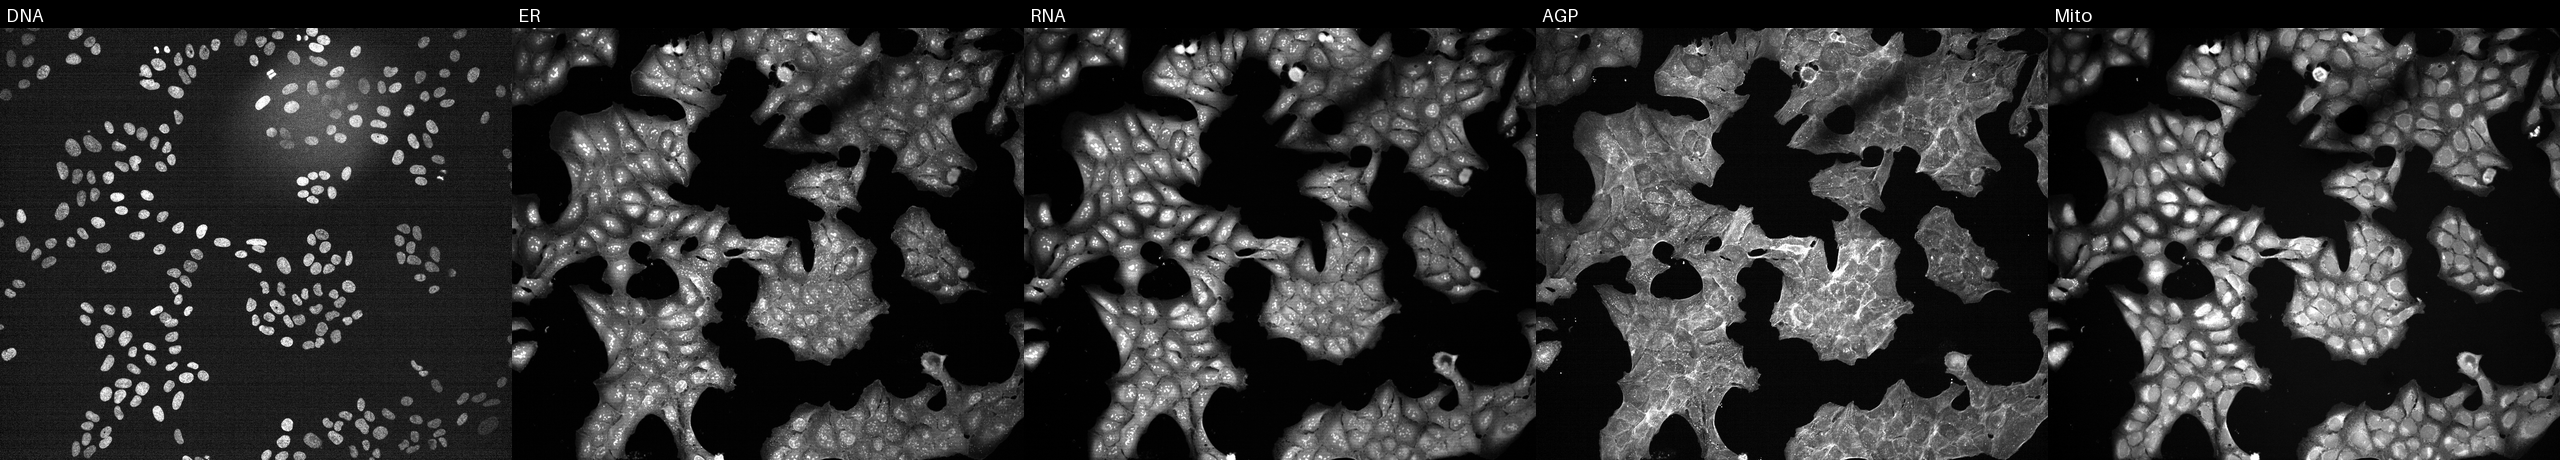
JUMP Cell Painting — TARGET2 plate. U2OS cells perturbed with a small-molecule compound (InChIKey LNFZRMDSZJCZTG-UHFFFAOYSA-N). Channels (left→right): DNA (nuclei); ER (endoplasmic reticulum); RNA (nucleoli and cytoplasmic RNA); AGP (actin cytoskeleton, Golgi, and plasma membrane); Mito (mitochondria). Source 7, plate CP1-SC1-25, well P23.